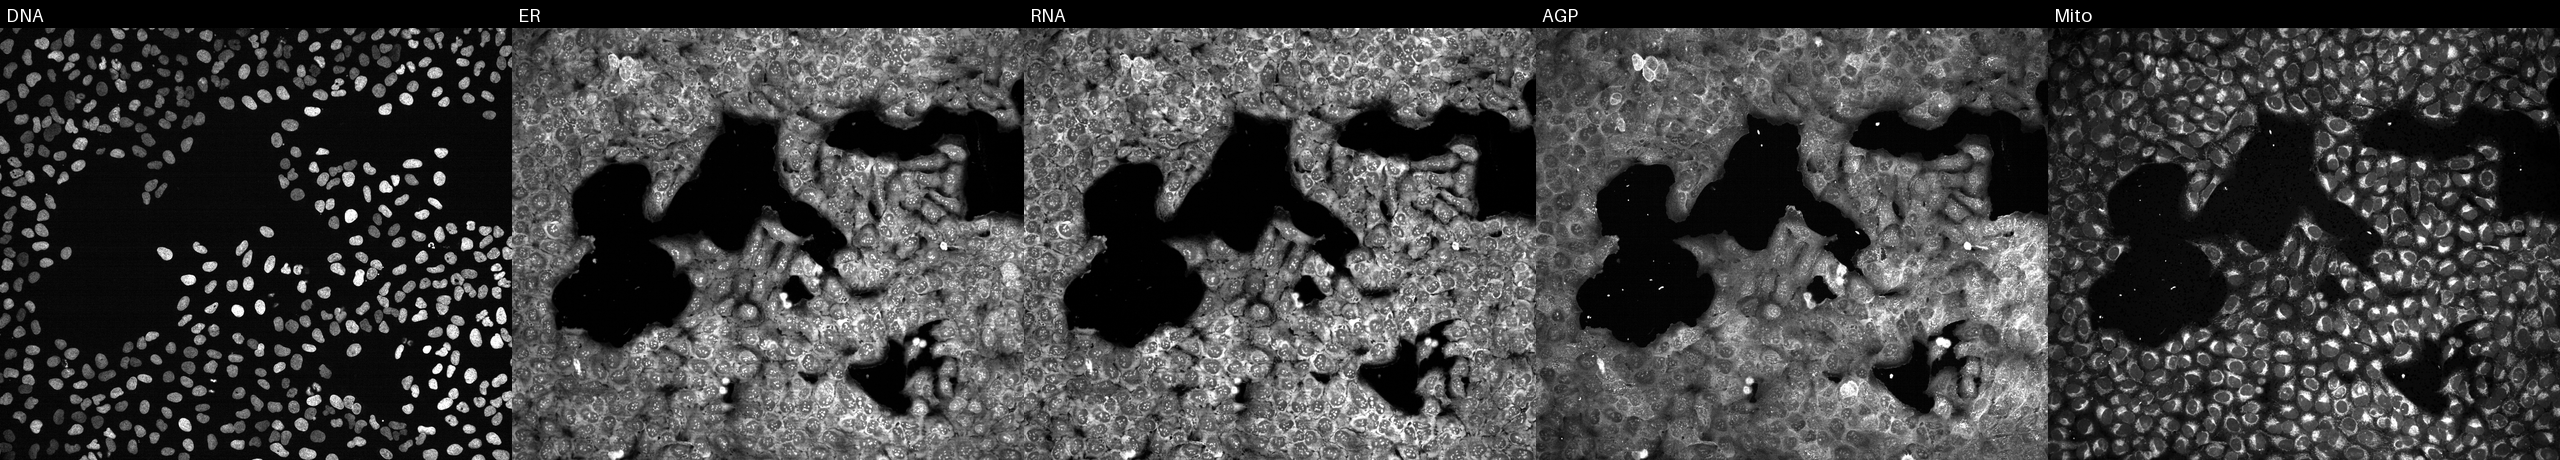
High-content fluorescence microscopy (Cell Painting). Cell line: U2OS. Perturbation: treated with NVS-PAK1-1 (positive-control compound). The five panels, left to right, show DNA (nuclei); ER (endoplasmic reticulum); RNA (nucleoli and cytoplasmic RNA); AGP (actin cytoskeleton, Golgi, and plasma membrane); Mito (mitochondria).